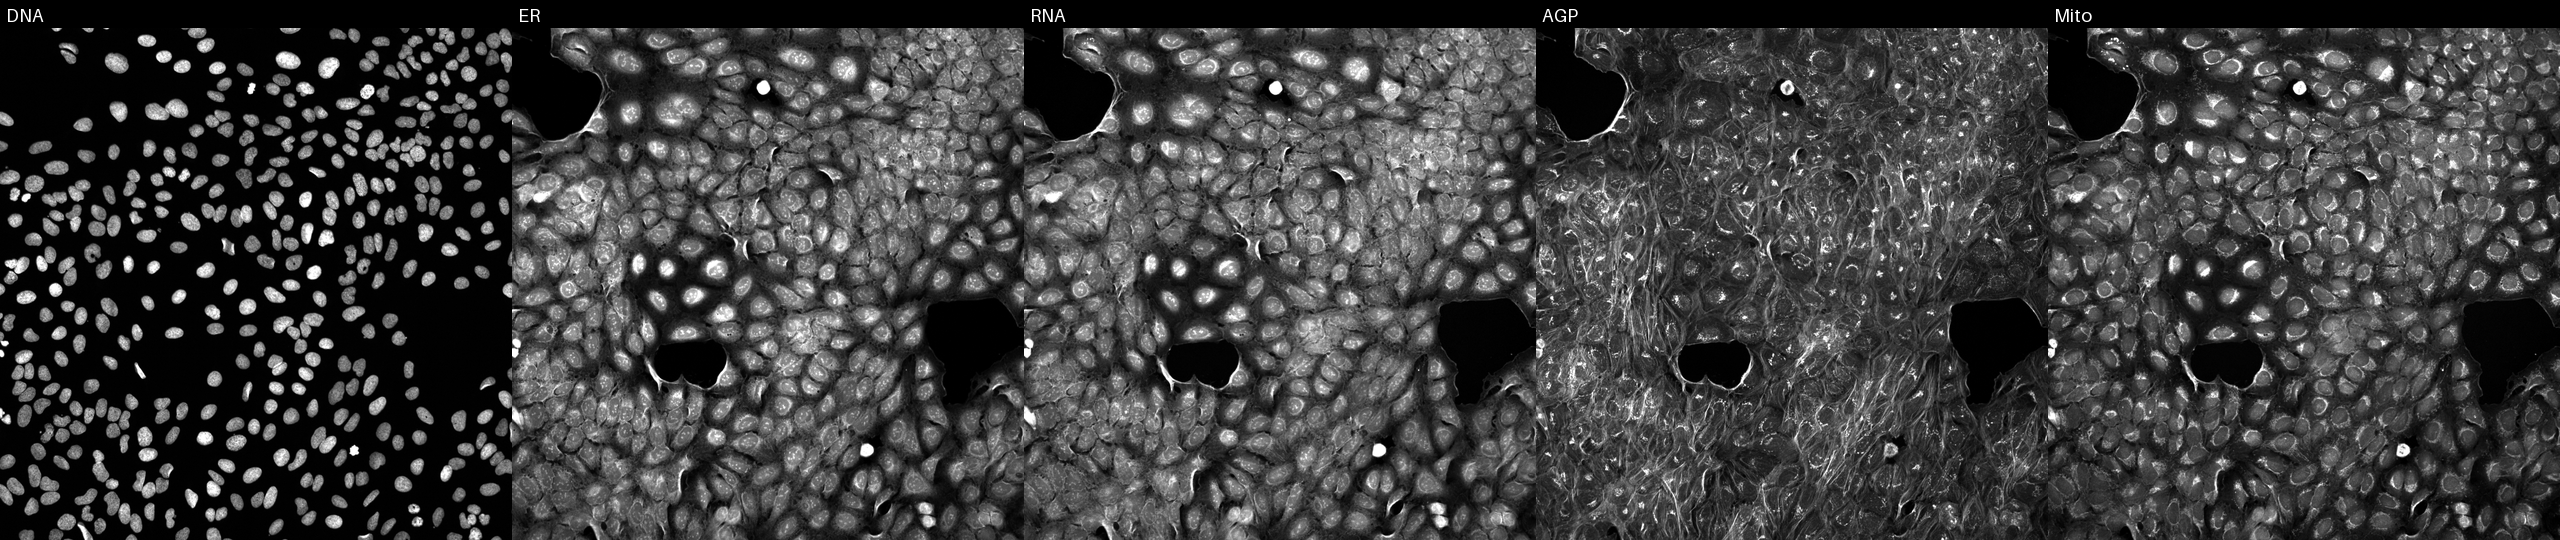
This image strip shows the five Cell Painting channels for a single field of U2OS cells treated with a small-molecule compound (InChIKey FVBRFYFVFZYADG-UHFFFAOYSA-N) (JUMP id JCP2022_023165). Panels show, left to right, DNA (nuclei); ER (endoplasmic reticulum); RNA (nucleoli and cytoplasmic RNA); AGP (actin cytoskeleton, Golgi, and plasma membrane); Mito (mitochondria).